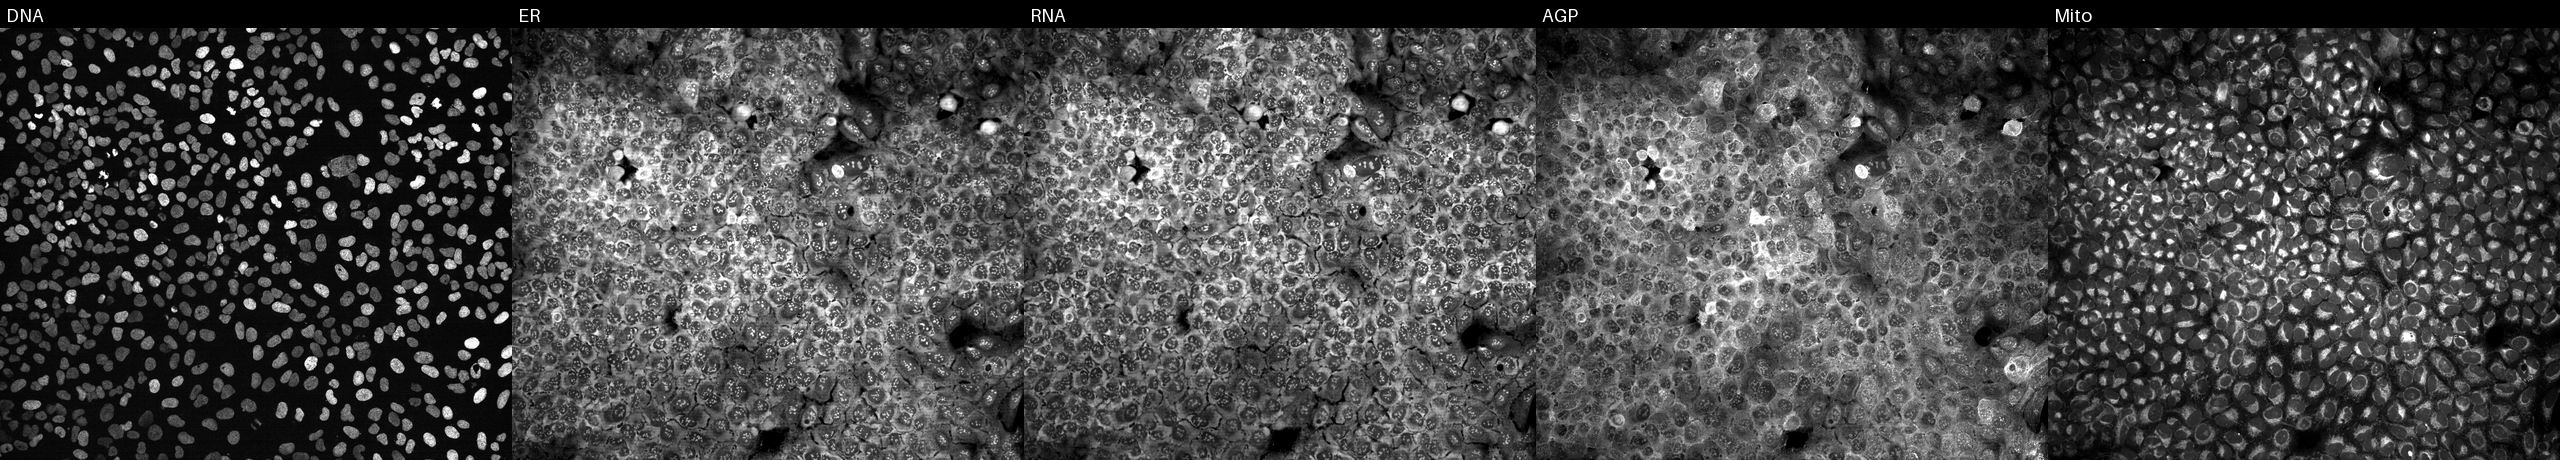
Five-channel Cell Painting image of U2OS cells following CRISPR knockout of CCL7 (JUMP id JCP2022_801104). From left to right: DNA (nuclei); ER (endoplasmic reticulum); RNA (nucleoli and cytoplasmic RNA); AGP (actin cytoskeleton, Golgi, and plasma membrane); Mito (mitochondria).